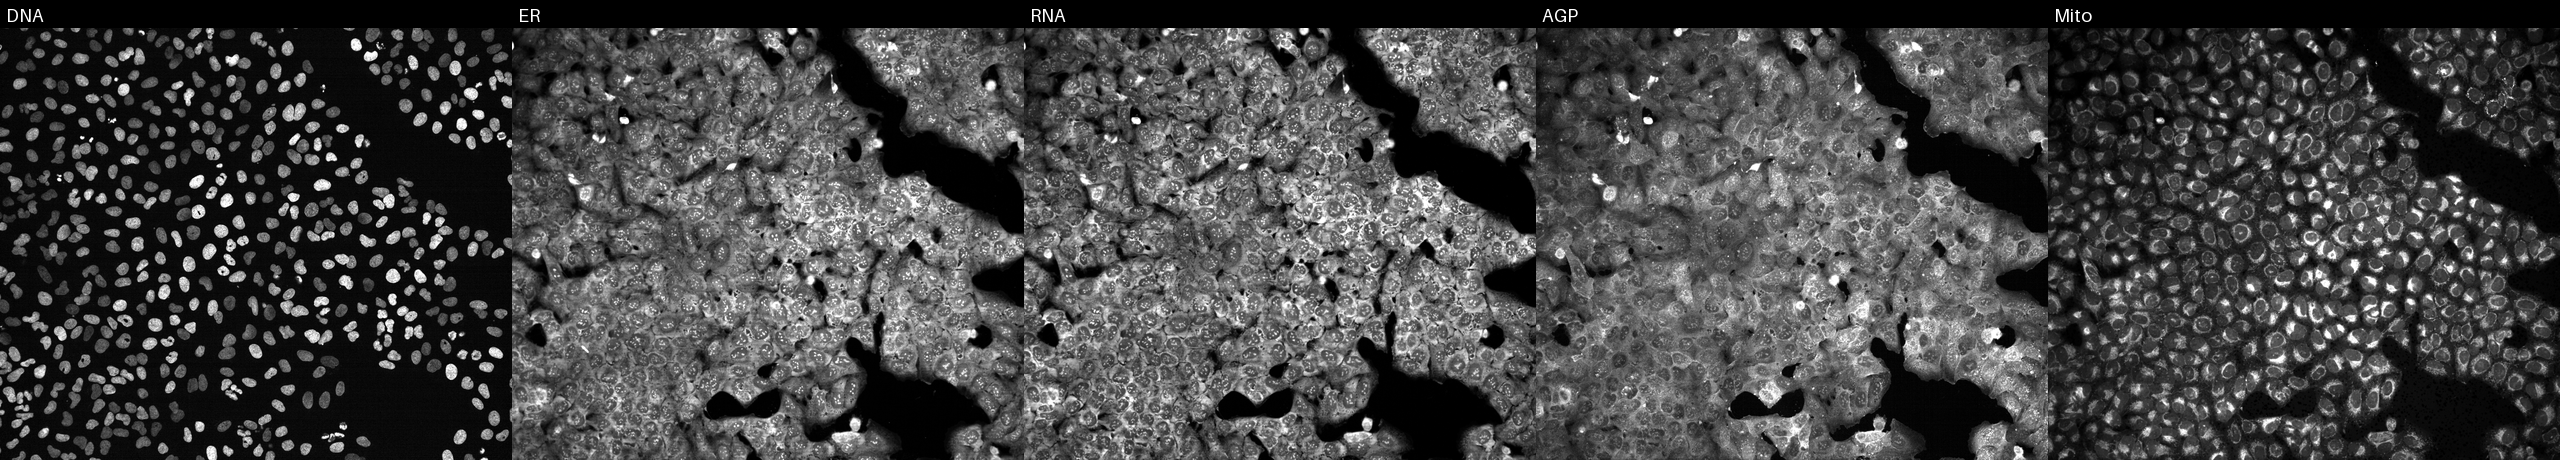
This image strip shows the five Cell Painting channels for a single field of U2OS cells treated with NVS-PAK1-1 (positive-control compound) (JUMP id JCP2022_064022). From left to right: Hoechst 33342, concanavalin A, SYTO 14, phalloidin and WGA, MitoTracker. Source 13, plate CP-CC9-R4-03, well B24.